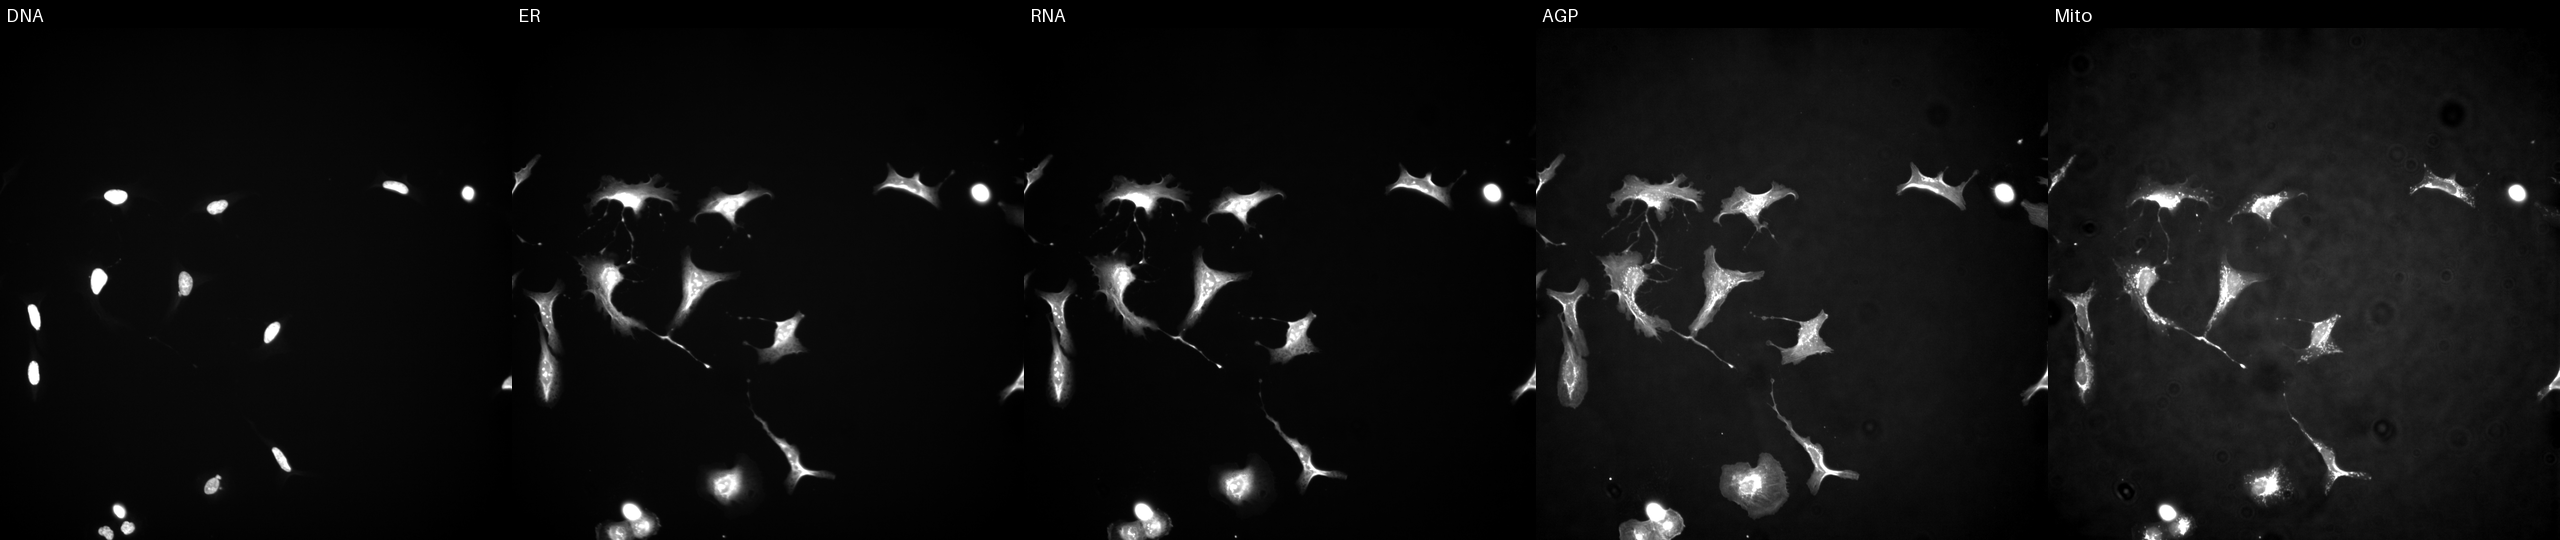
Panels show, left to right, Hoechst 33342, concanavalin A, SYTO 14, phalloidin and WGA, MitoTracker. U2OS osteosarcoma cells with NIPBL overexpressed (ORF) (JUMP id JCP2022_914754). Cell Painting assay, JUMP-CP dataset.